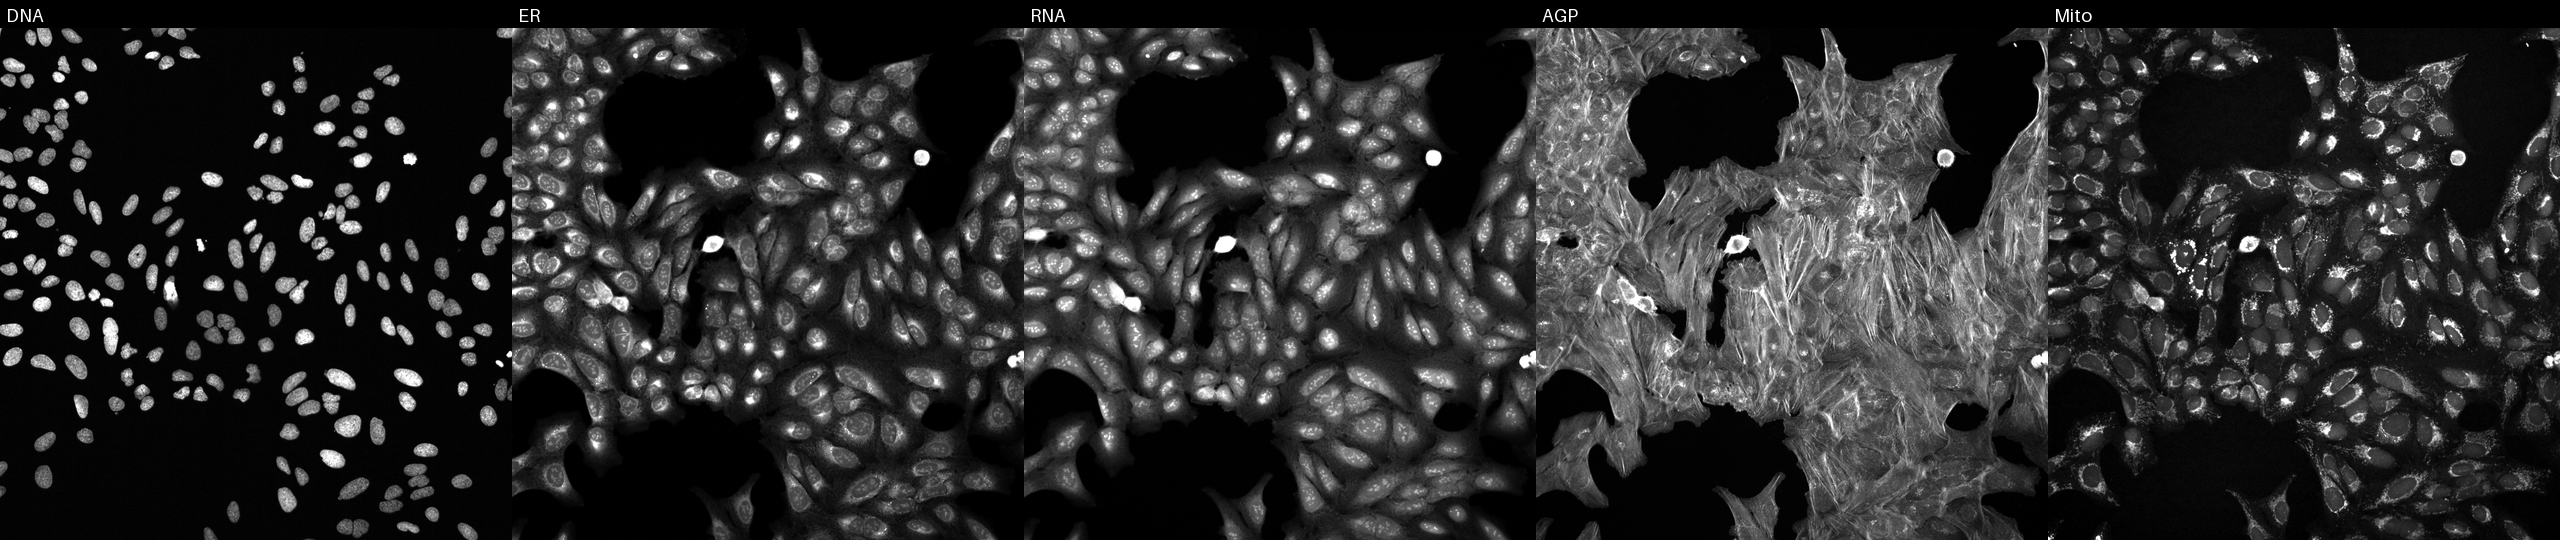
JUMP Cell Painting — COMPOUND plate. U2OS cells exposed to a small-molecule compound (InChIKey JTMUBMGBULLNSB-UHFFFAOYSA-N). Panels show, left to right, DNA (nuclei); ER (endoplasmic reticulum); RNA (nucleoli and cytoplasmic RNA); AGP (actin cytoskeleton, Golgi, and plasma membrane); Mito (mitochondria). Source 6, plate 110000293082, well C03.